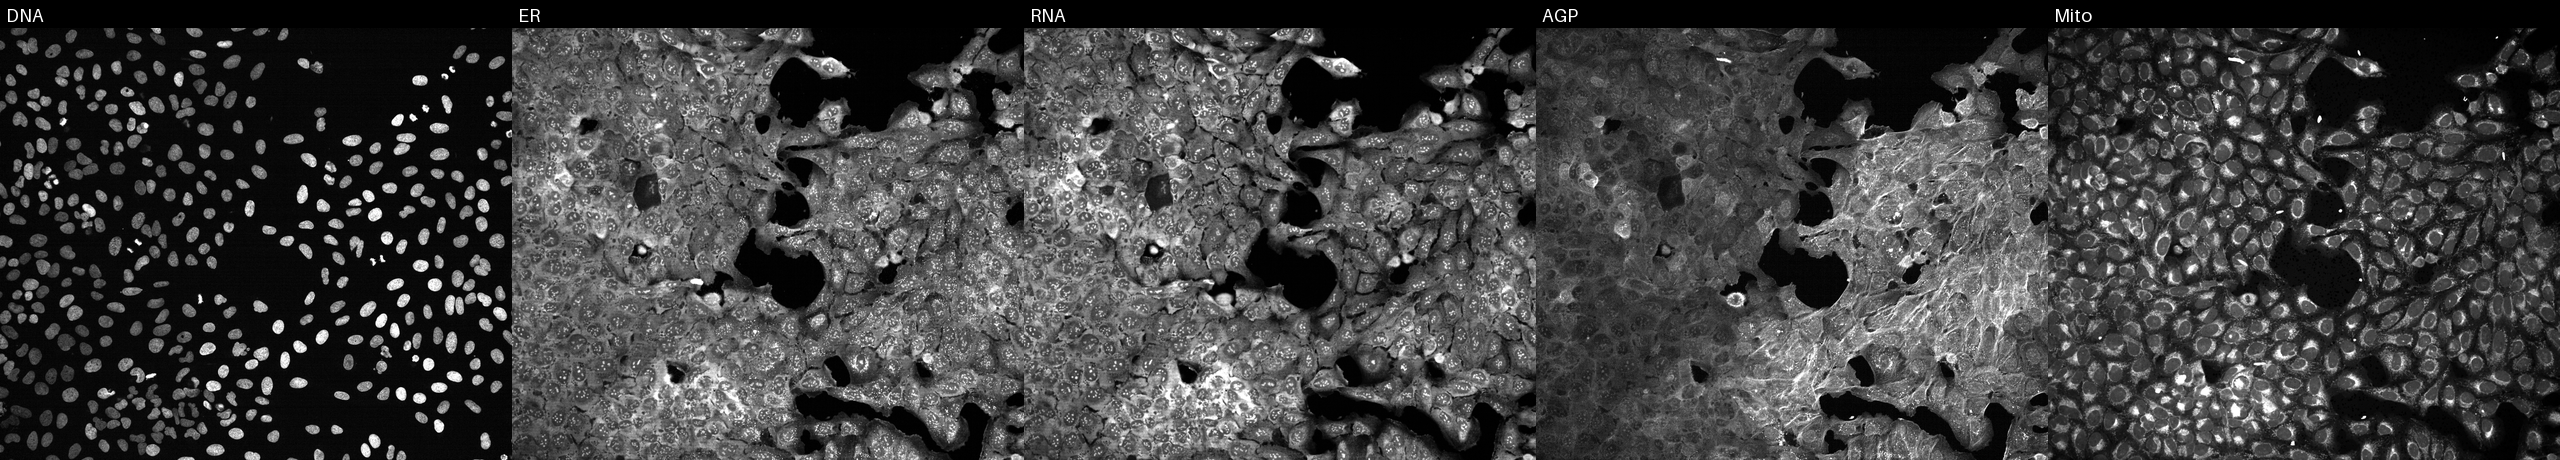
Five-channel Cell Painting image of U2OS cells treated with aloxistatin (positive-control compound). Channels (left→right): DNA (nuclei); ER (endoplasmic reticulum); RNA (nucleoli and cytoplasmic RNA); AGP (actin cytoskeleton, Golgi, and plasma membrane); Mito (mitochondria).